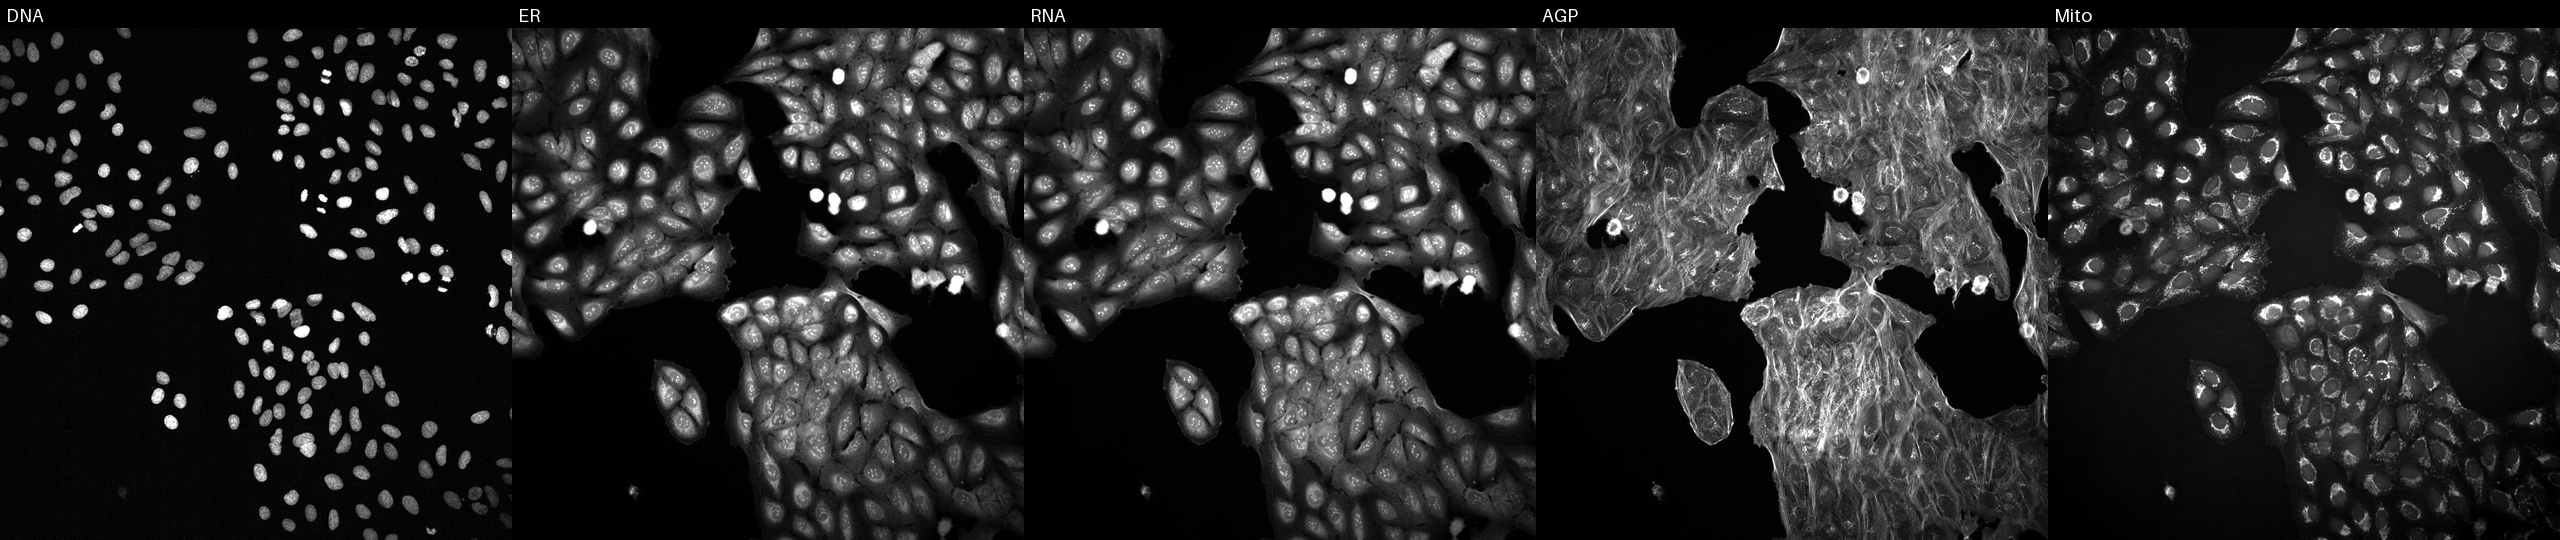
JUMP Cell Painting — TARGET2 plate. U2OS cells treated with a small-molecule compound. From left to right: DNA (nuclei); ER (endoplasmic reticulum); RNA (nucleoli and cytoplasmic RNA); AGP (actin cytoskeleton, Golgi, and plasma membrane); Mito (mitochondria).